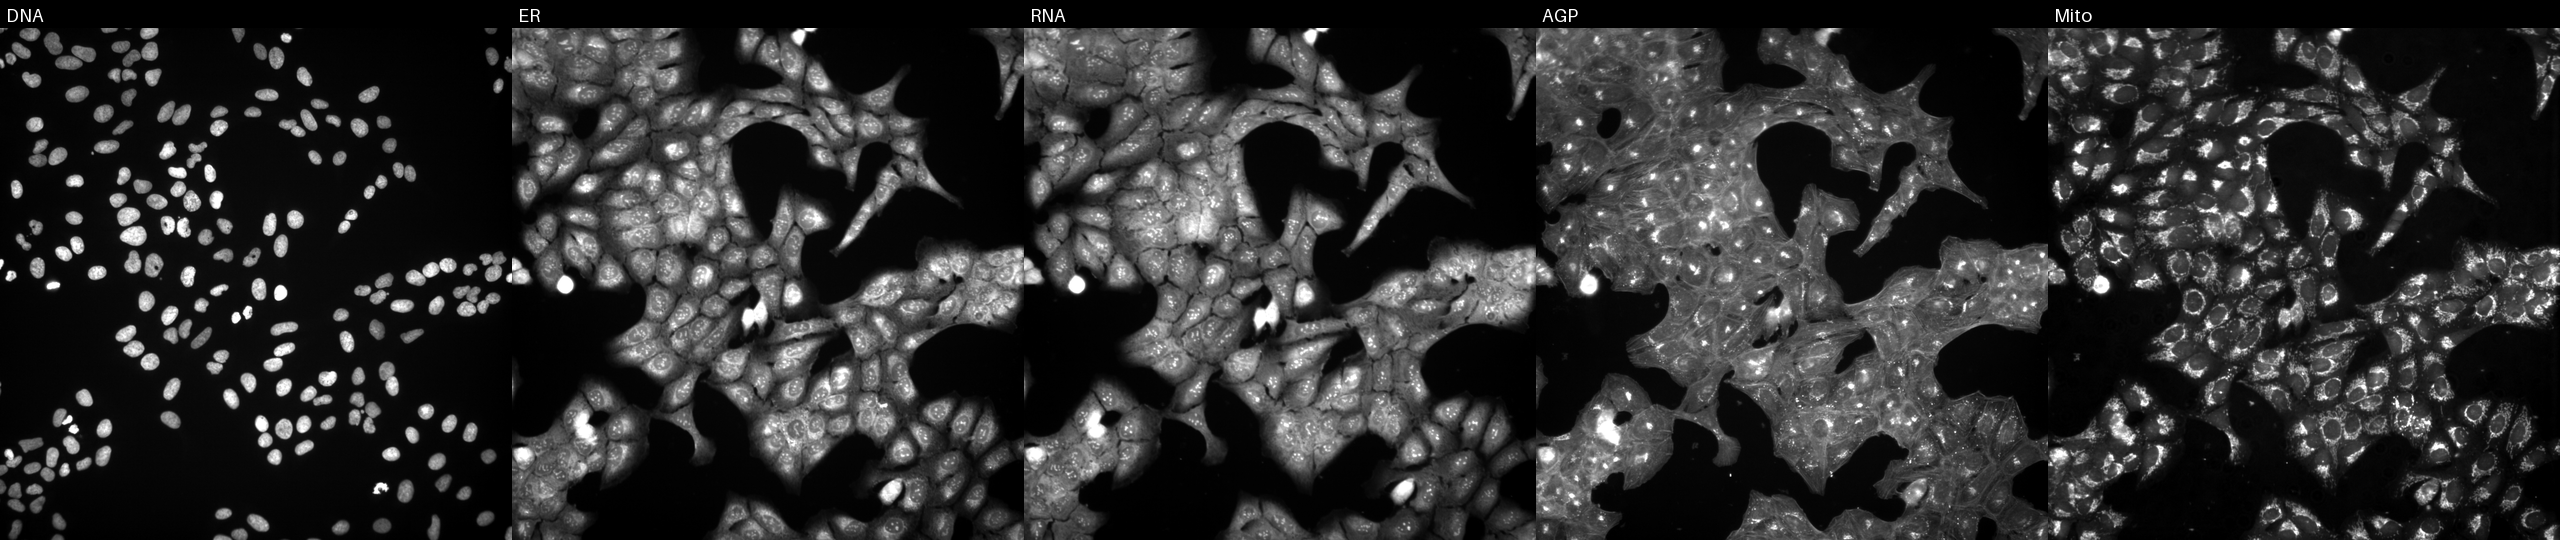
U2OS cells, Cell Painting assay, treated with a small-molecule compound (InChIKey ZJMDTBBCNMGFMS-UHFFFAOYSA-N) [SMILES: CN1CCN(c2ccc(C=C(C#N)c3ccccc3Br)cc2)CC1] (JUMP id JCP2022_113710). From left to right: Hoechst 33342, concanavalin A, SYTO 14, phalloidin and WGA, MitoTracker. Each panel is percentile-stretched 16-bit fluorescence.